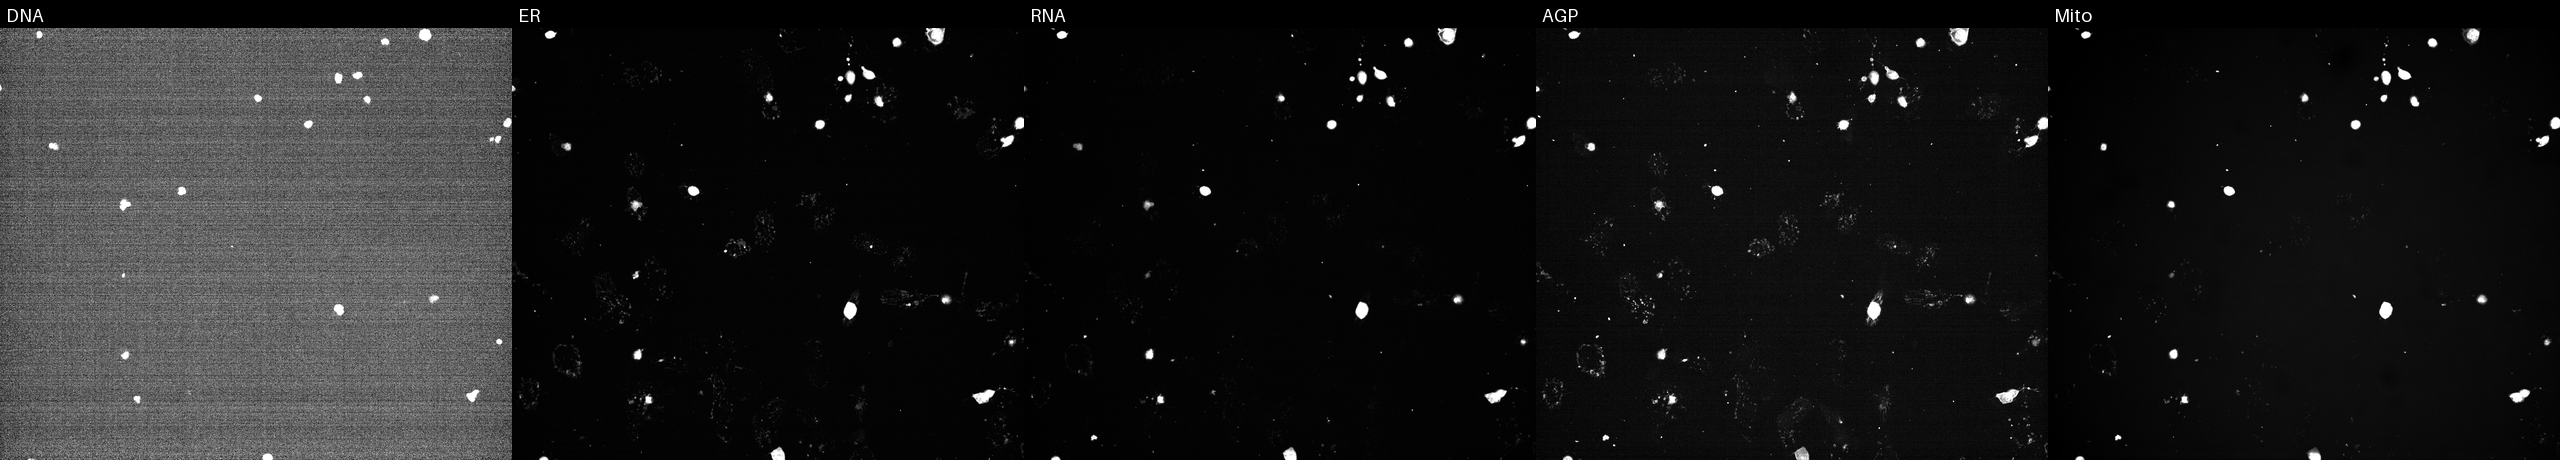
Panels show, left to right, Hoechst 33342, concanavalin A, SYTO 14, phalloidin and WGA, MitoTracker. U2OS osteosarcoma cells exposed to a small-molecule compound (InChIKey PKCYYPHSCUSQDK-UHFFFAOYSA-N) (JUMP id JCP2022_069131). Cell Painting assay, JUMP-CP dataset. Source 7, plate CP2-SC1-25, well G18.